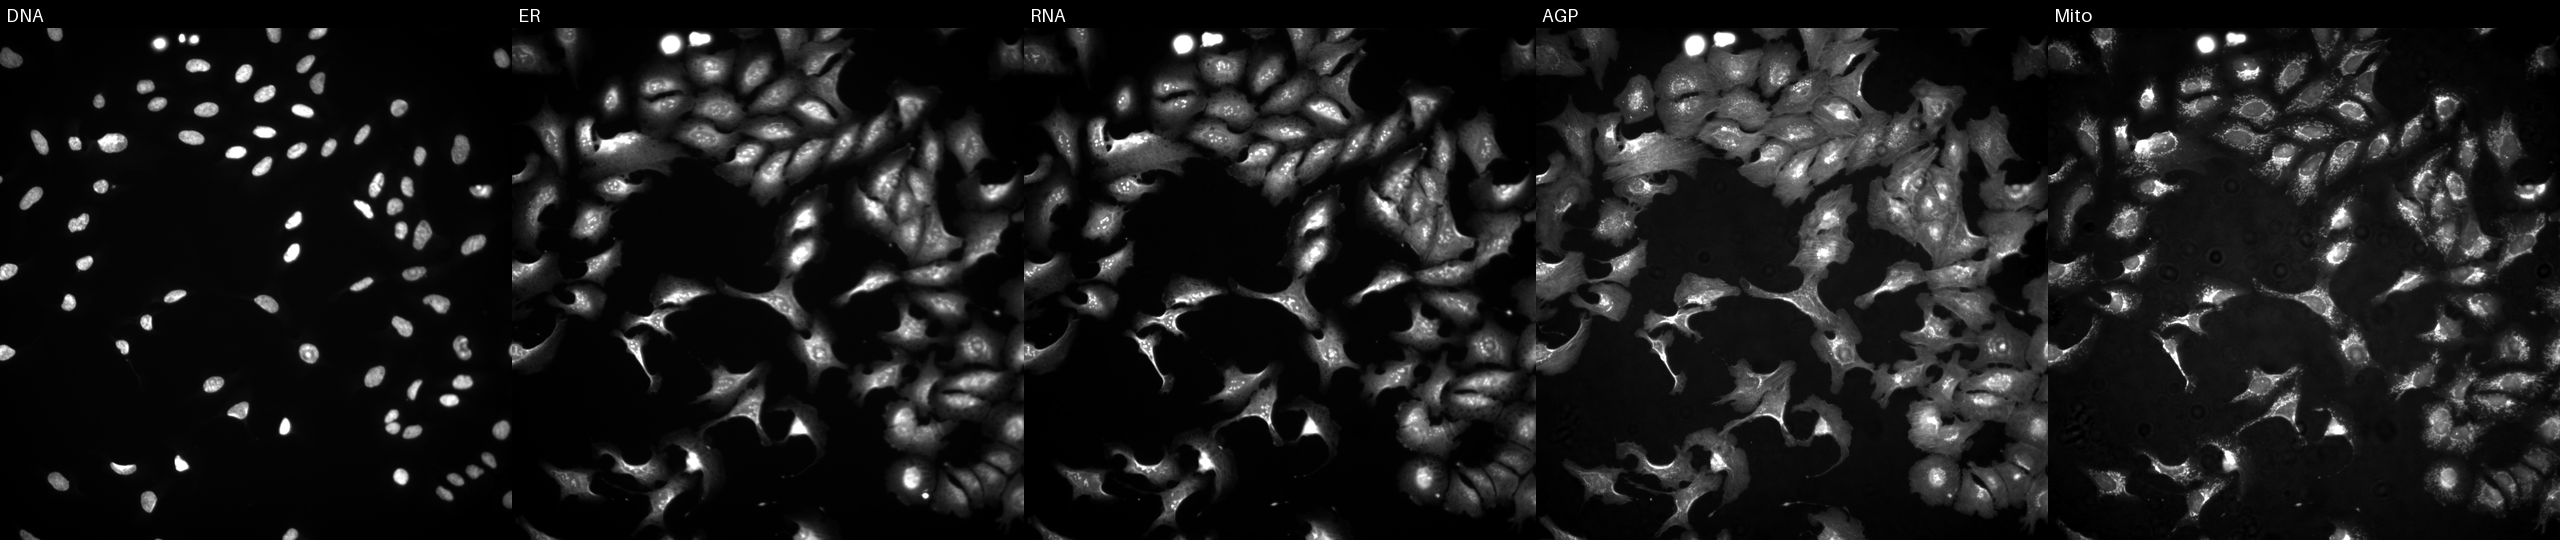
U2OS cells, Cell Painting assay, overexpressing GMCL2 via ORF transduction. The five panels, left to right, show Hoechst 33342, concanavalin A, SYTO 14, phalloidin and WGA, MitoTracker. Each panel is percentile-stretched 16-bit fluorescence. Source 4, plate BR00124787, well D21.